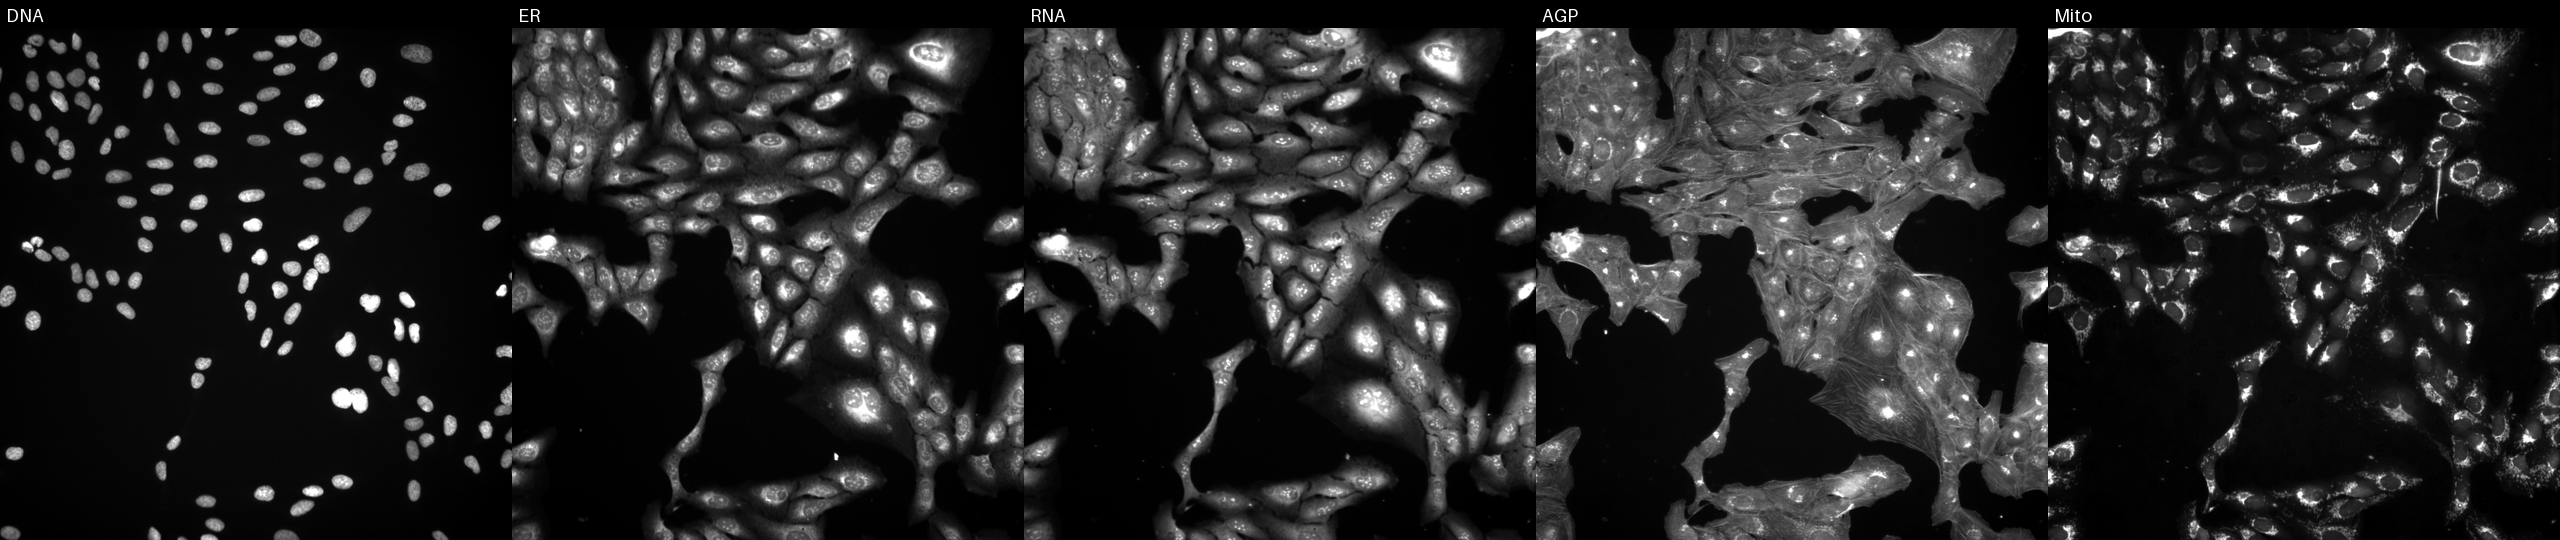
This image strip shows the five Cell Painting channels for a single field of U2OS cells exposed to a small-molecule compound (InChIKey IFKJHVQVOUDHNV-UHFFFAOYSA-N) [SMILES: COc1cc(CC(=O)Nc2ccc3nc(C)sc3c2)cc(OC)c1OC] (JUMP id JCP2022_034722). Panels show, left to right, DNA (nuclei); ER (endoplasmic reticulum); RNA (nucleoli and cytoplasmic RNA); AGP (actin cytoskeleton, Golgi, and plasma membrane); Mito (mitochondria).